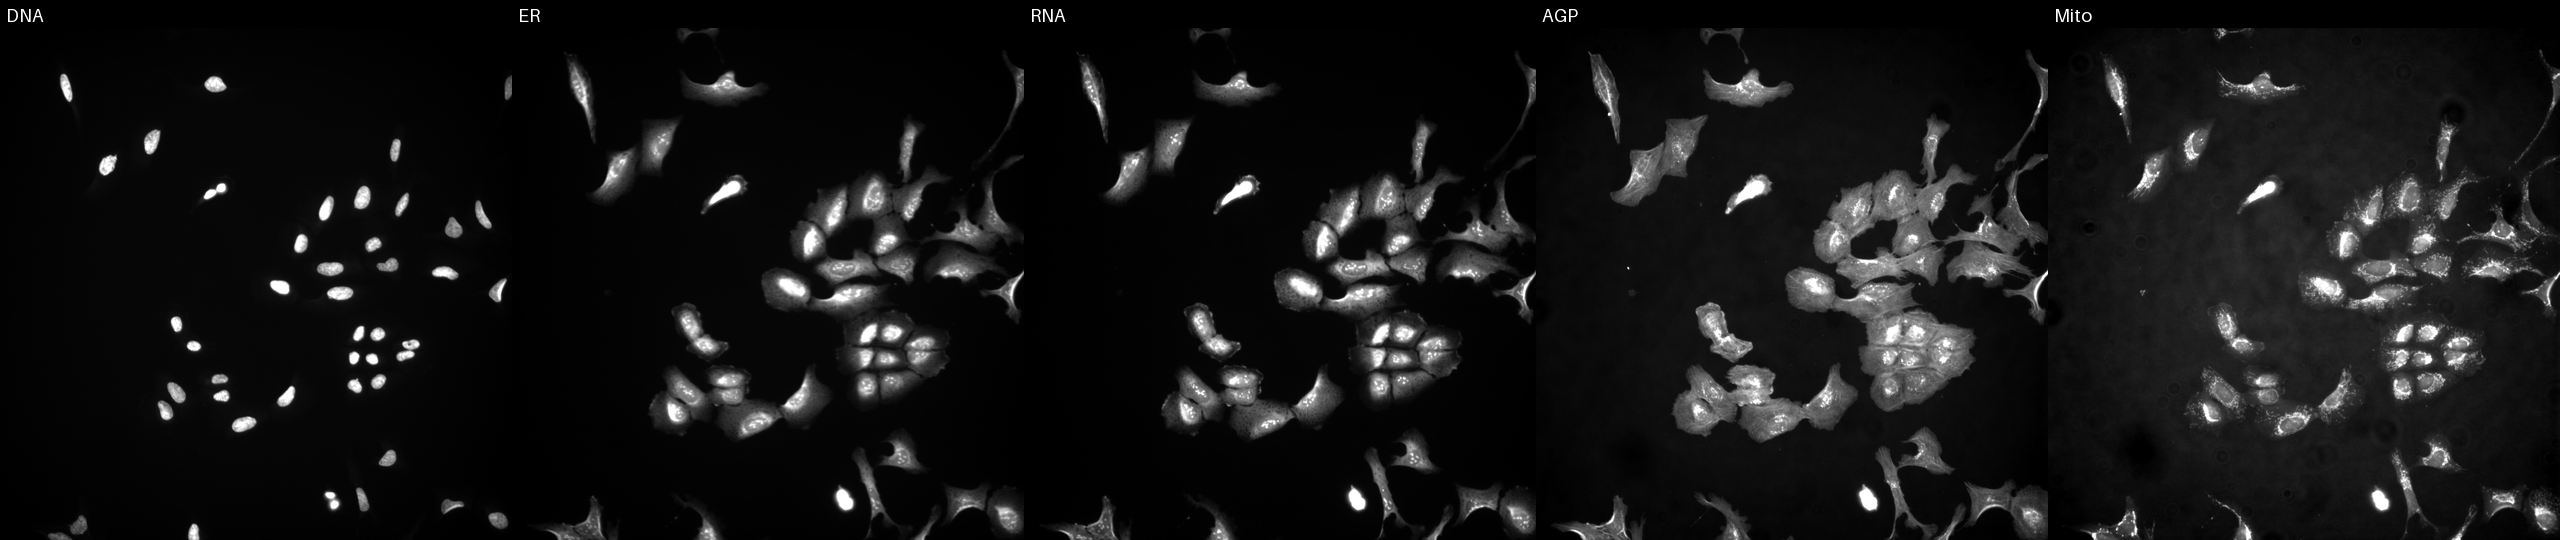
The five panels, left to right, show DNA (nuclei); ER (endoplasmic reticulum); RNA (nucleoli and cytoplasmic RNA); AGP (actin cytoskeleton, Golgi, and plasma membrane); Mito (mitochondria). U2OS osteosarcoma cells transduced with an ORF construct for LRRTM4 (JUMP id JCP2022_911811). Cell Painting assay, JUMP-CP dataset. Source 4, plate BR00124784, well K09.